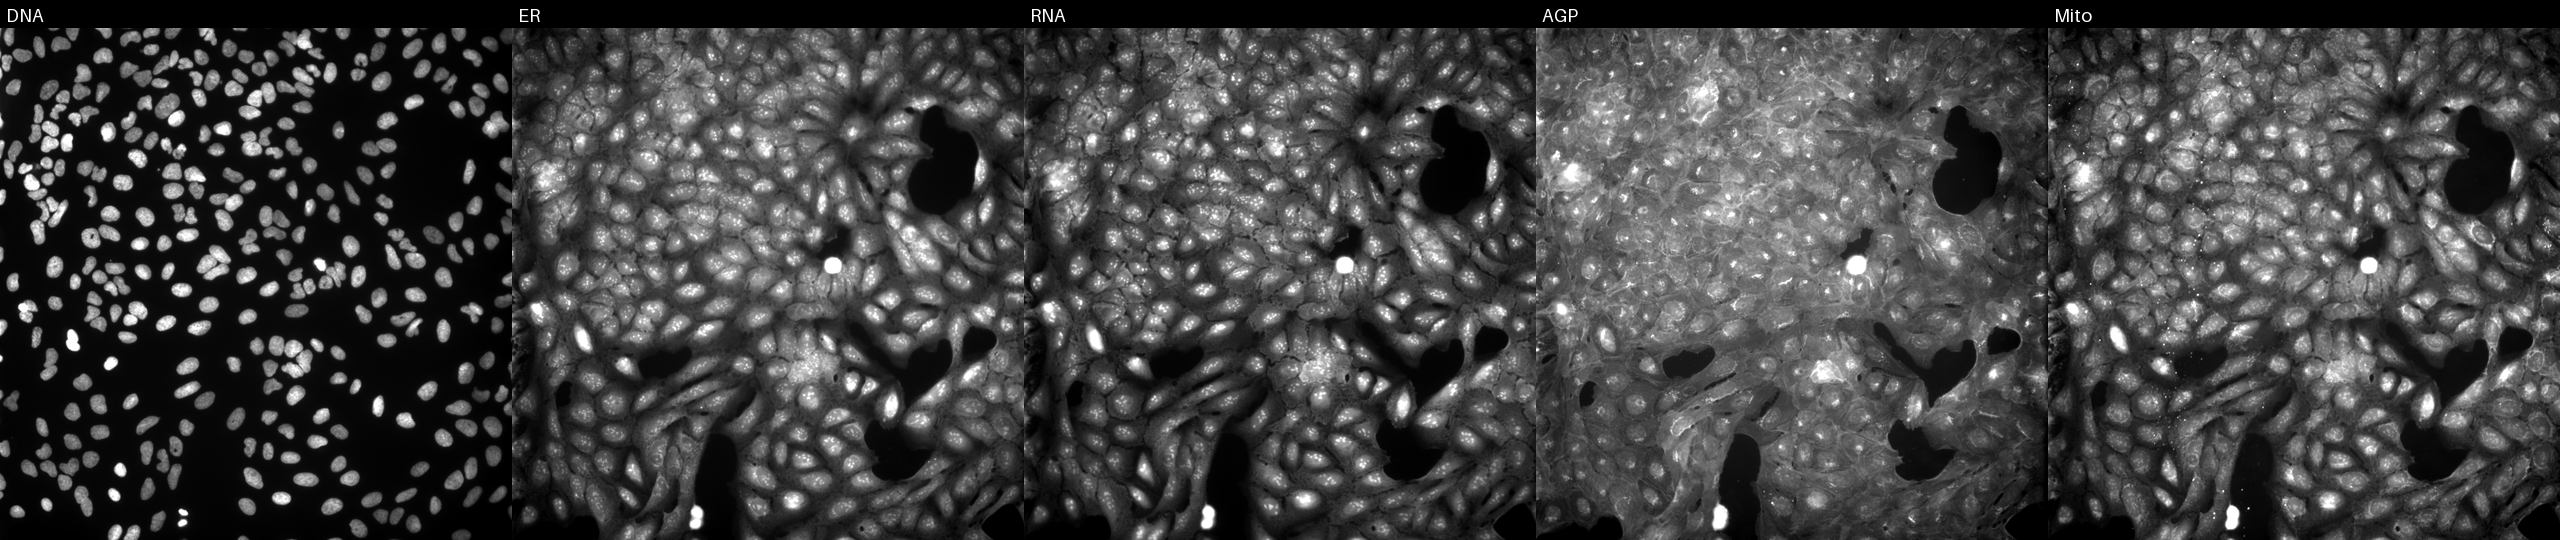
The five panels, left to right, show Hoechst 33342, concanavalin A, SYTO 14, phalloidin and WGA, MitoTracker. U2OS osteosarcoma cells treated with a small-molecule compound (InChIKey SUXJNUHMZWEJIT-UHFFFAOYSA-N) (JUMP id JCP2022_085782). Cell Painting assay, JUMP-CP dataset.